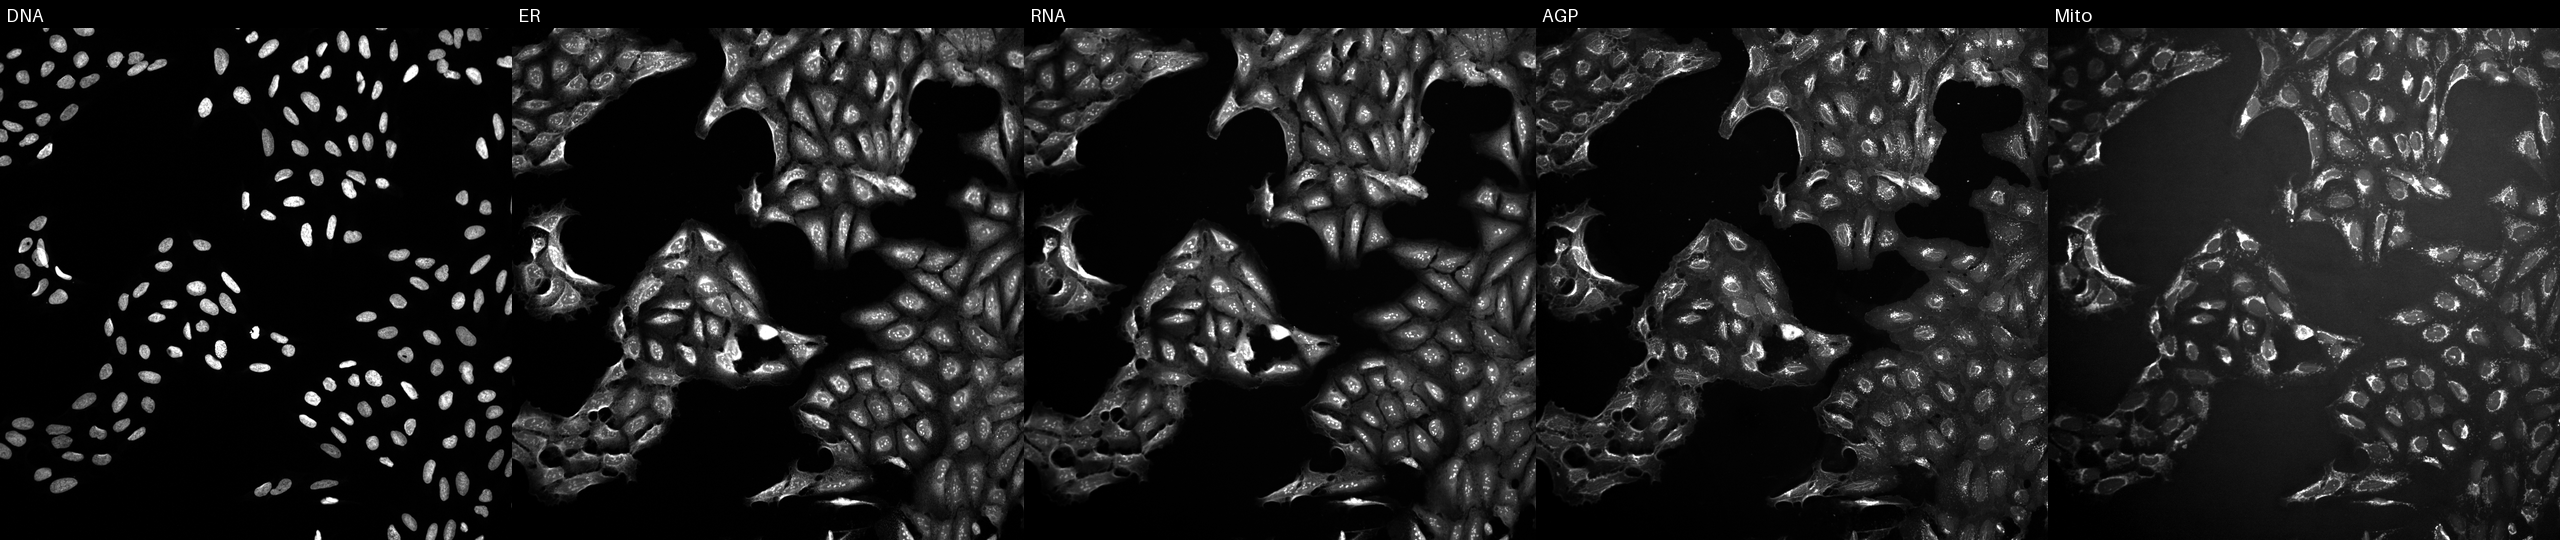
Five-channel Cell Painting image of U2OS cells treated with DMSO vehicle only (negative control). Panels show, left to right, Hoechst 33342, concanavalin A, SYTO 14, phalloidin and WGA, MitoTracker.